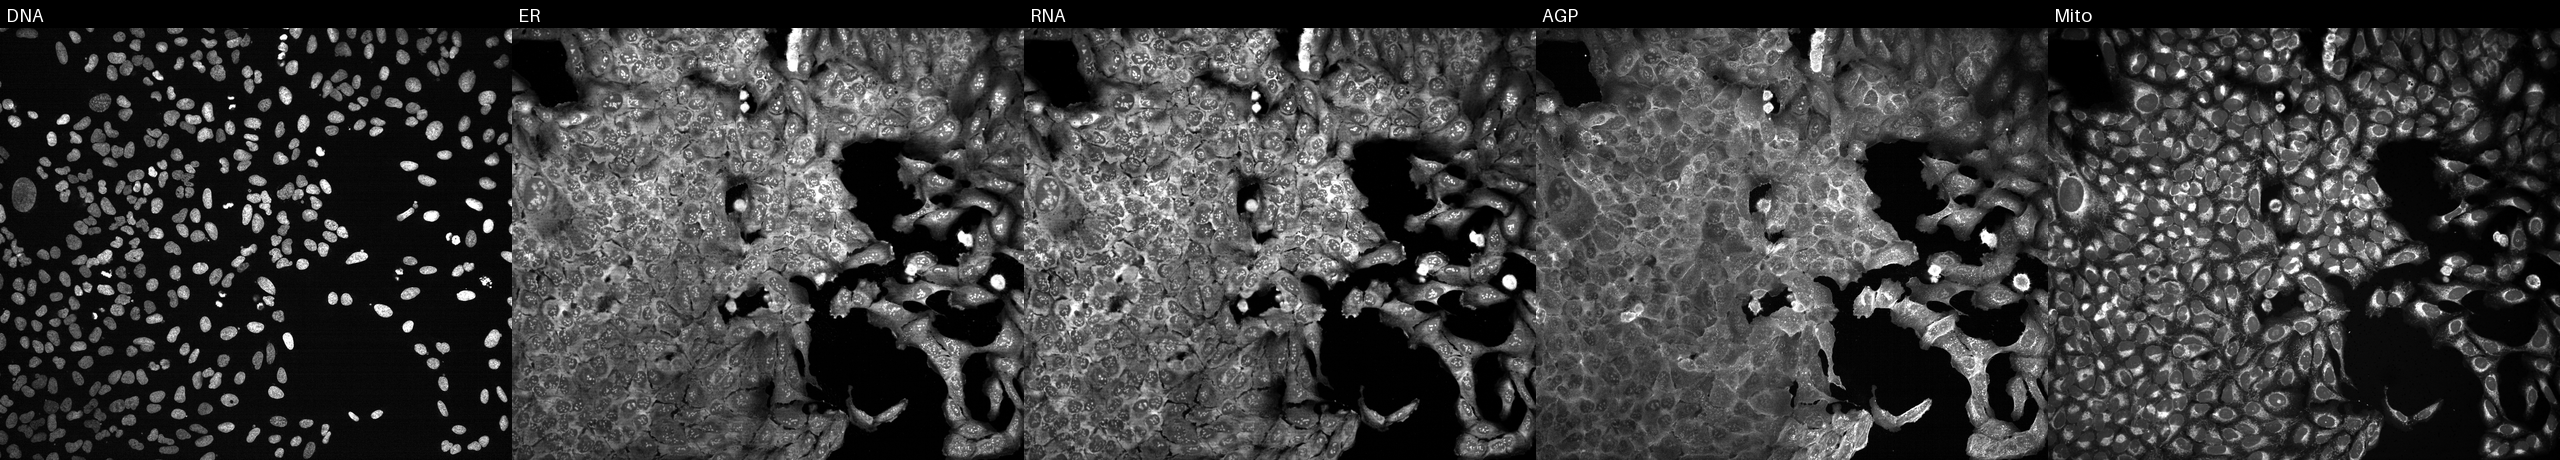
Channels (left→right): DNA (nuclei); ER (endoplasmic reticulum); RNA (nucleoli and cytoplasmic RNA); AGP (actin cytoskeleton, Golgi, and plasma membrane); Mito (mitochondria). U2OS osteosarcoma cells with TFCP2L1 knocked out by CRISPR. Cell Painting assay, JUMP-CP dataset. Source 13, plate CP-CC9-R6-19, well N04.